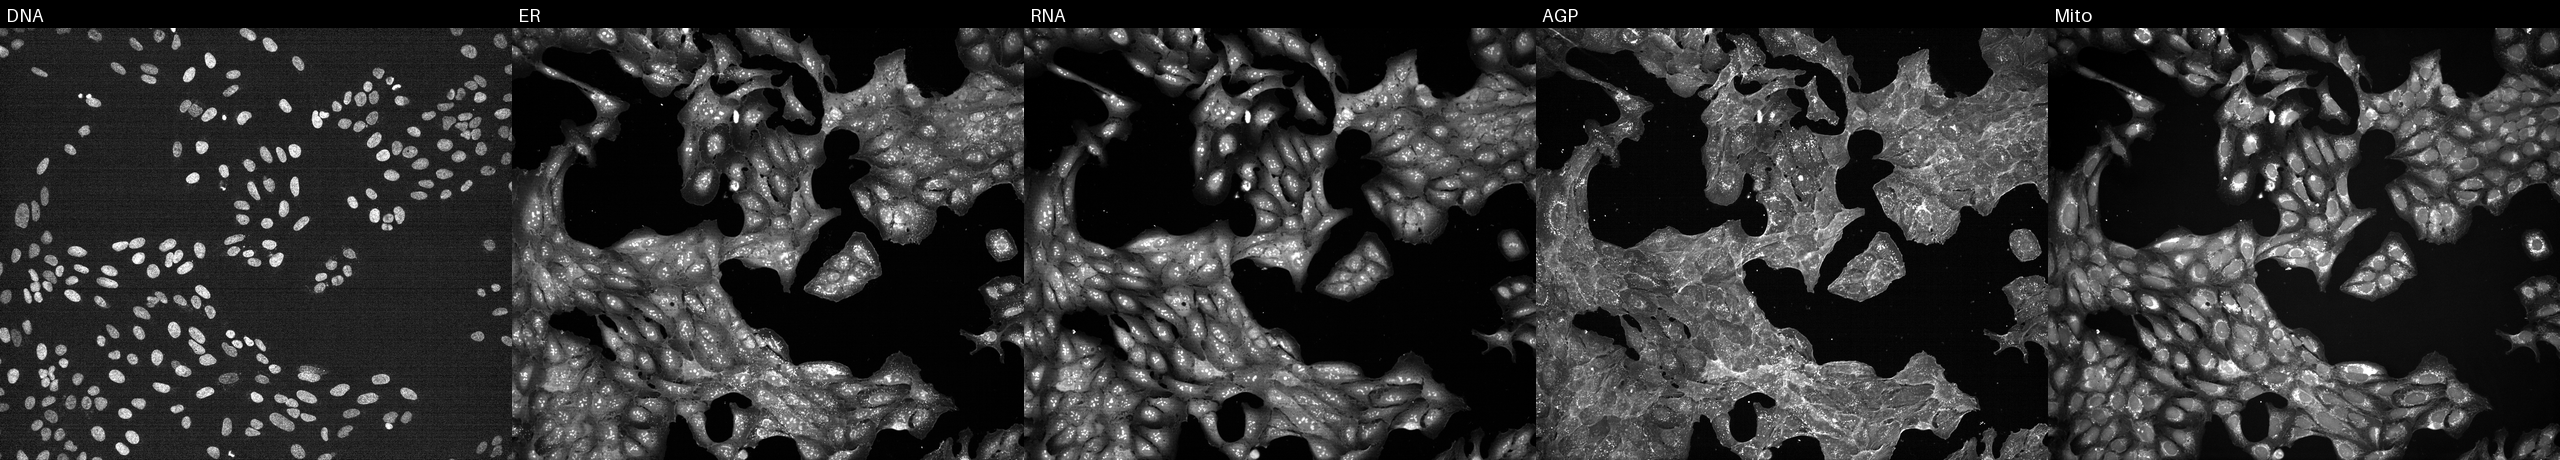
JUMP Cell Painting — TARGET2 plate. U2OS cells treated with a small-molecule compound (JUMP id JCP2022_109350). The five panels, left to right, show Hoechst 33342, concanavalin A, SYTO 14, phalloidin and WGA, MitoTracker.